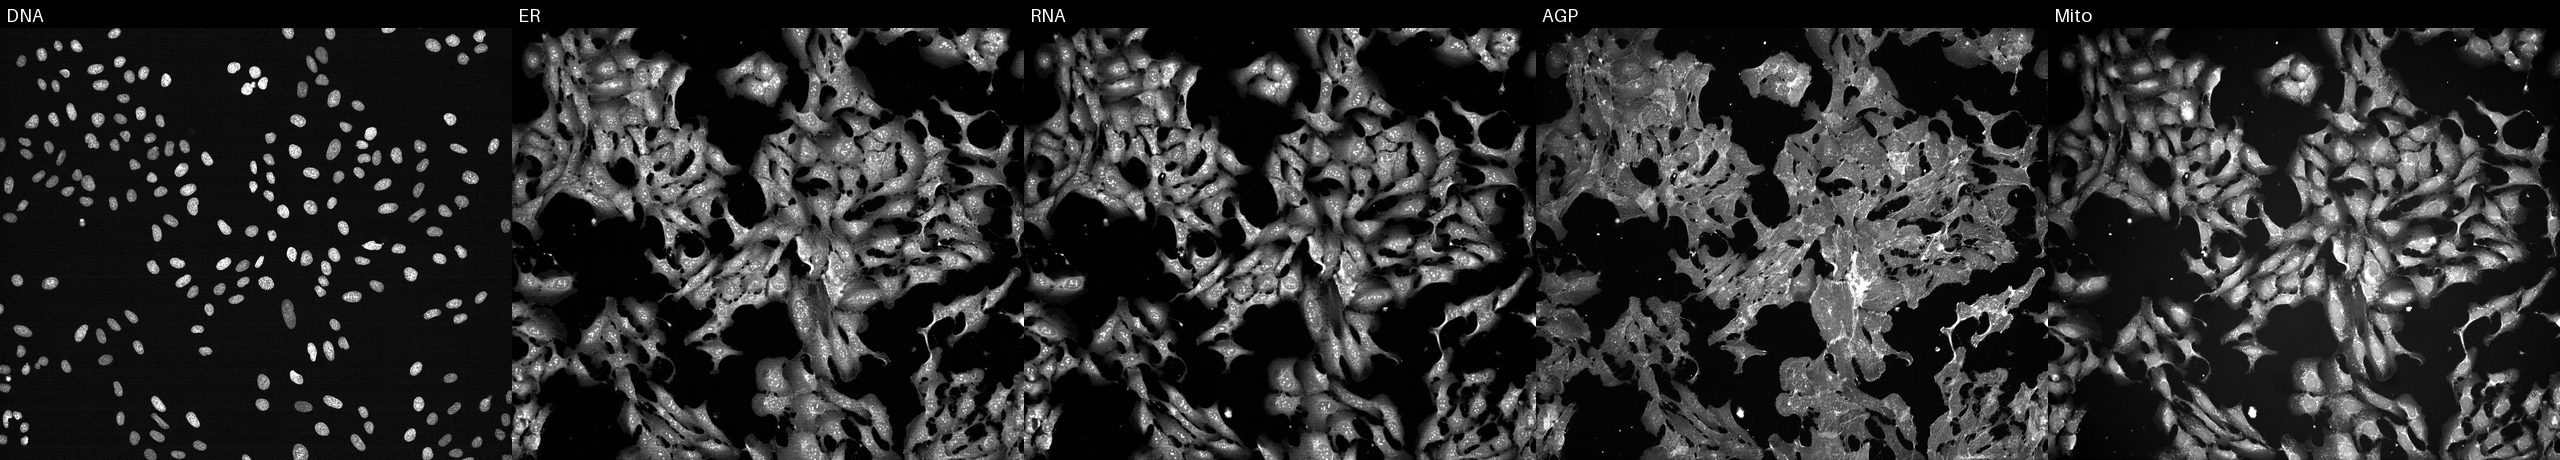
Five-channel Cell Painting image of U2OS cells treated with FK-866 (positive-control compound). From left to right: Hoechst 33342, concanavalin A, SYTO 14, phalloidin and WGA, MitoTracker.